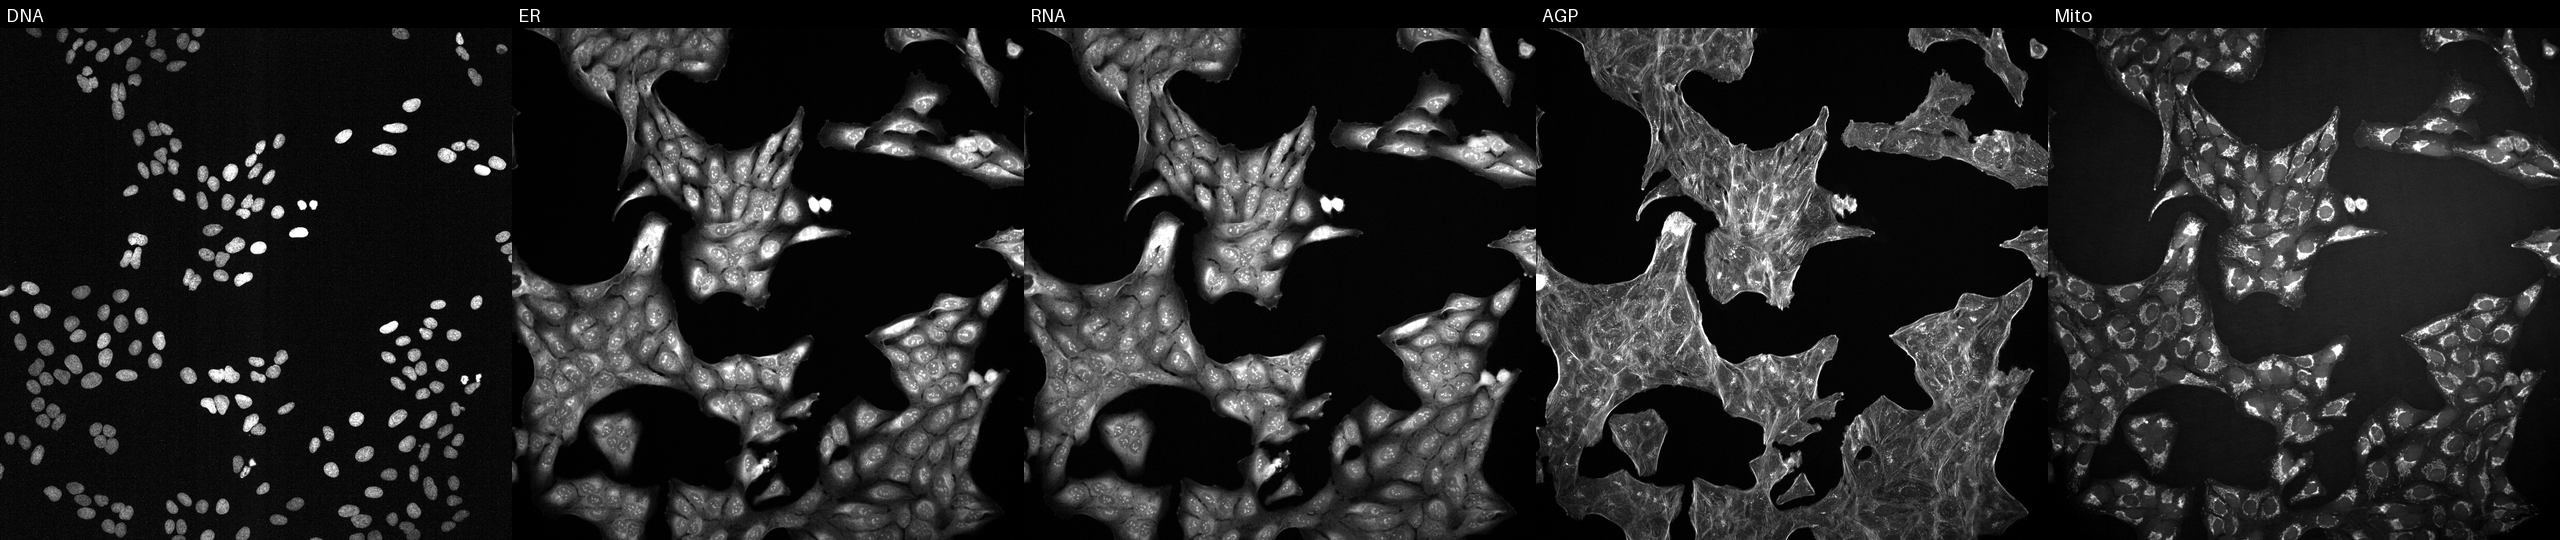
High-content fluorescence microscopy (Cell Painting). Cell line: U2OS. Perturbation: treated with a small-molecule compound (InChIKey LRRMQNGSYOUANY-UHFFFAOYSA-N) [SMILES: ON=Cc1ccc(-c2ccc(O)c(F)c2)c(Cl)c1O]. Channels (left→right): DNA, ER, RNA, AGP, and Mito.